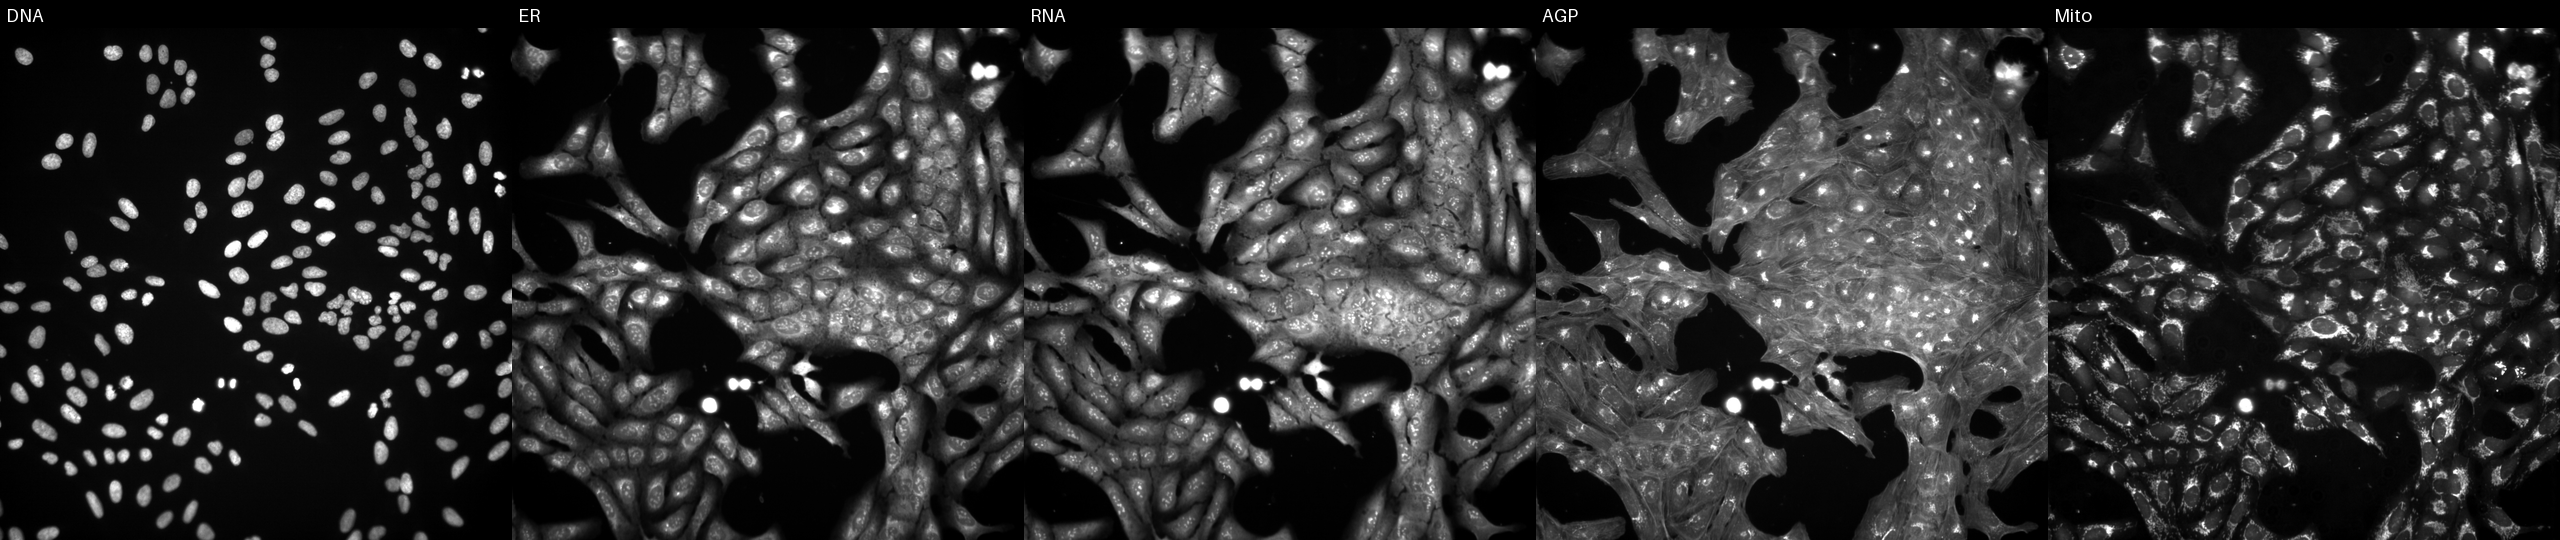
High-content fluorescence microscopy (Cell Painting). Cell line: U2OS. Perturbation: treated with a small-molecule compound (InChIKey GTZQWJSEZZRUCT-UHFFFAOYSA-N). From left to right: DNA (nuclei); ER (endoplasmic reticulum); RNA (nucleoli and cytoplasmic RNA); AGP (actin cytoskeleton, Golgi, and plasma membrane); Mito (mitochondria).